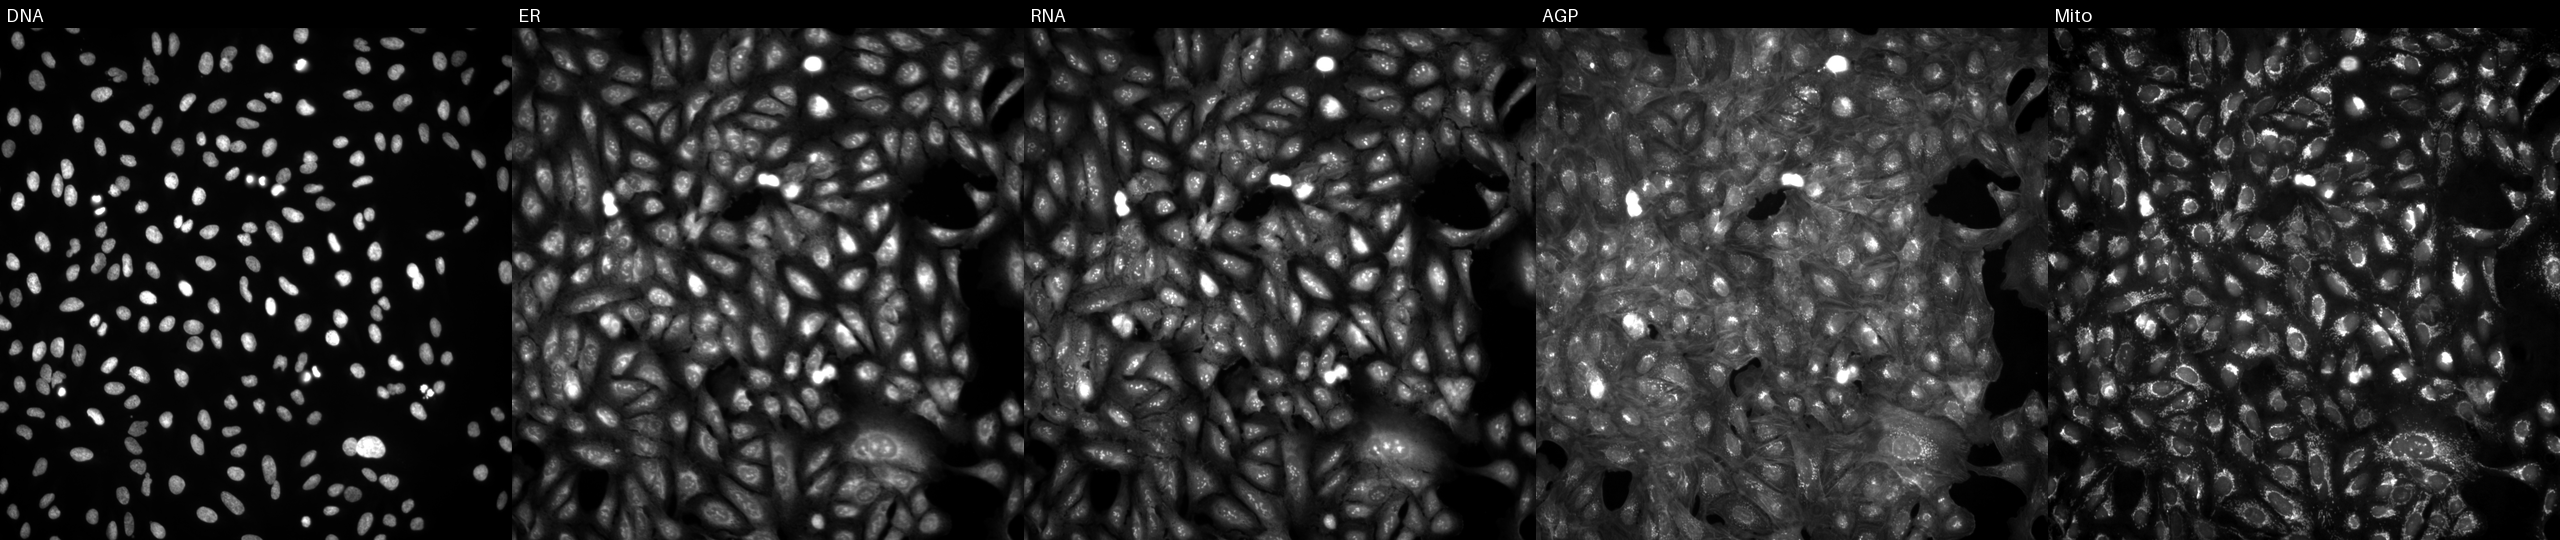
The five panels, left to right, show DNA (nuclei); ER (endoplasmic reticulum); RNA (nucleoli and cytoplasmic RNA); AGP (actin cytoskeleton, Golgi, and plasma membrane); Mito (mitochondria). U2OS osteosarcoma cells untreated (empty-well control). Cell Painting assay, JUMP-CP dataset. Source 4, plate BR00124793, well P15.